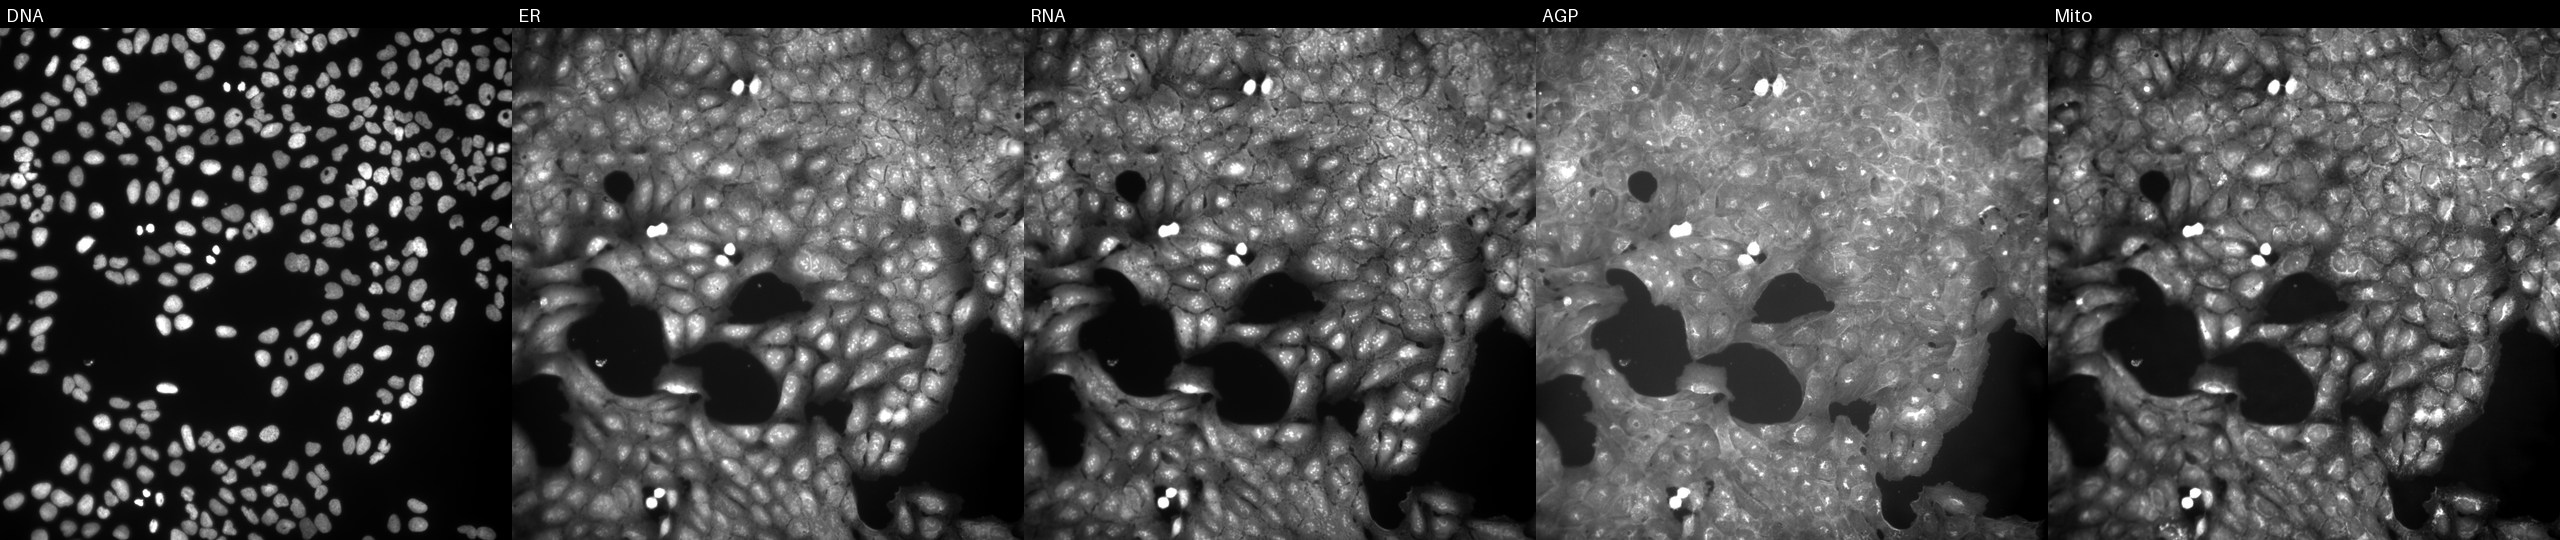
JUMP Cell Painting — COMPOUND plate. U2OS cells exposed to a small-molecule compound (InChIKey FZTKIQAPFPFYGX-UHFFFAOYSA-N) [SMILES: Cc1ccc(C(=O)Nc2sc(C)c(C)c2C(=O)O)cc1] (JUMP id JCP2022_024051). The five panels, left to right, show DNA (nuclei); ER (endoplasmic reticulum); RNA (nucleoli and cytoplasmic RNA); AGP (actin cytoskeleton, Golgi, and plasma membrane); Mito (mitochondria).